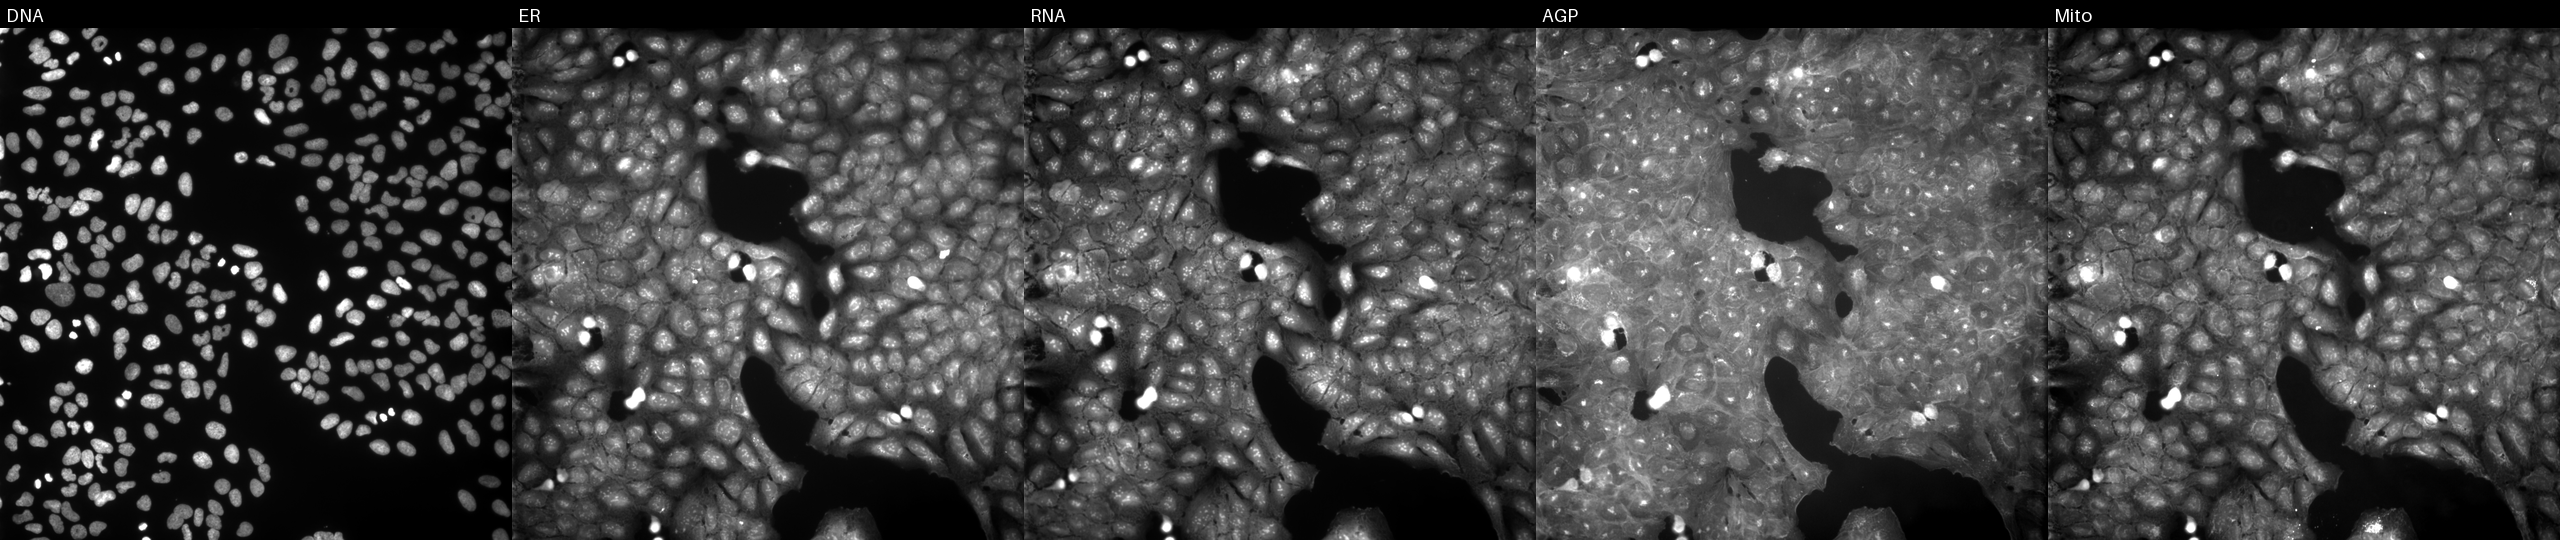
The five panels, left to right, show DNA (nuclei); ER (endoplasmic reticulum); RNA (nucleoli and cytoplasmic RNA); AGP (actin cytoskeleton, Golgi, and plasma membrane); Mito (mitochondria). U2OS osteosarcoma cells treated with DMSO vehicle only (negative control). Cell Painting assay, JUMP-CP dataset.